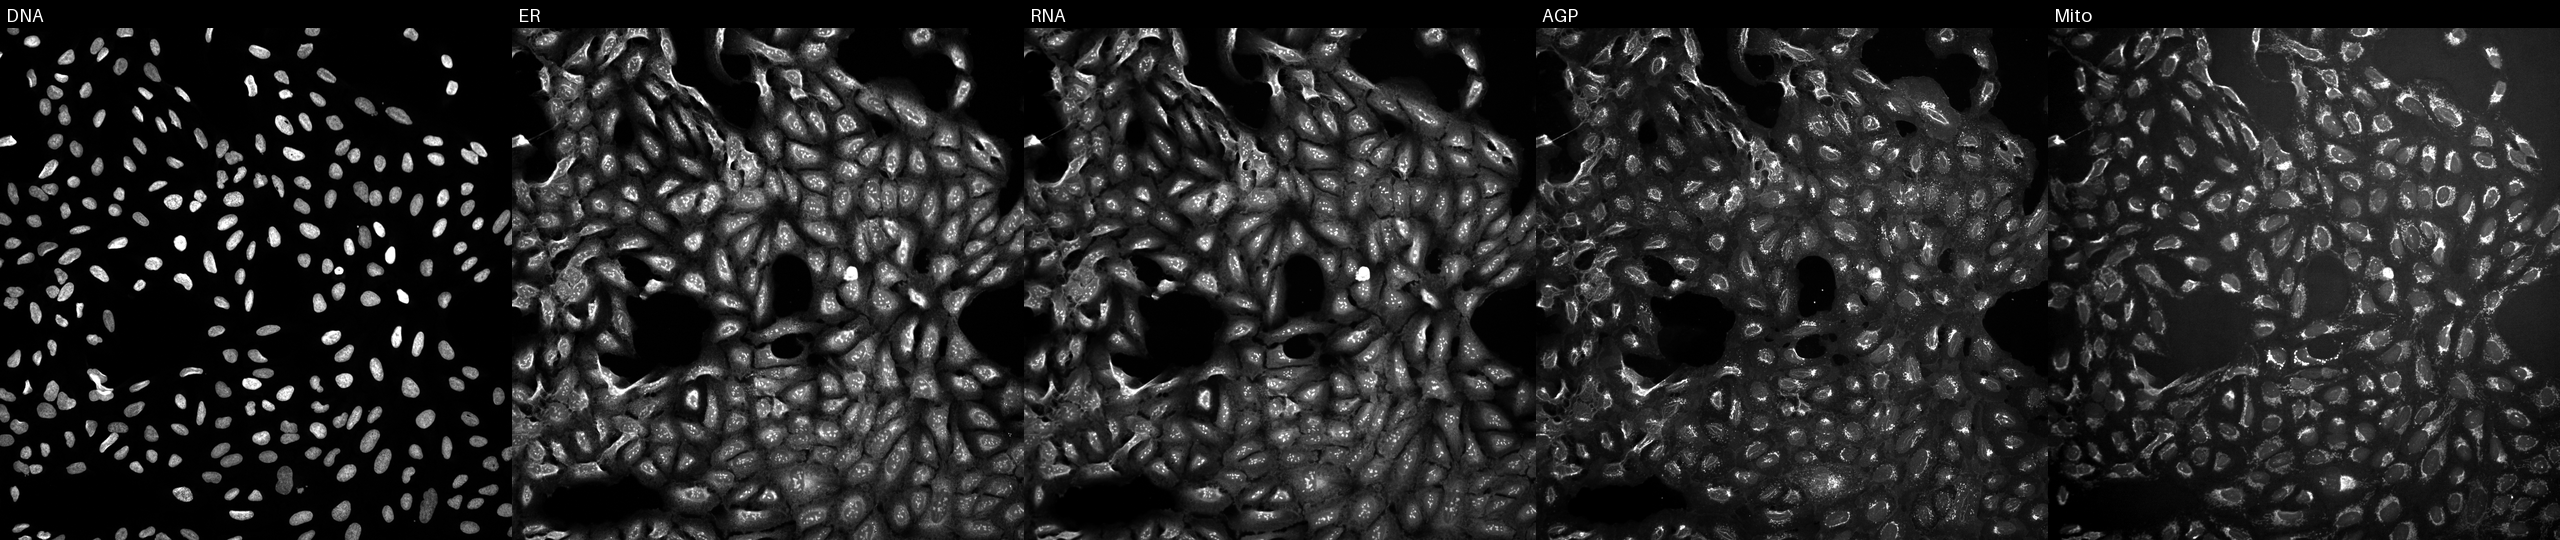
JUMP Cell Painting — TARGET2 plate. U2OS cells exposed to a small-molecule compound (JUMP id JCP2022_090205). Channels (left→right): DNA (nuclei); ER (endoplasmic reticulum); RNA (nucleoli and cytoplasmic RNA); AGP (actin cytoskeleton, Golgi, and plasma membrane); Mito (mitochondria). Source 10, plate Dest210803-153958, well D24.